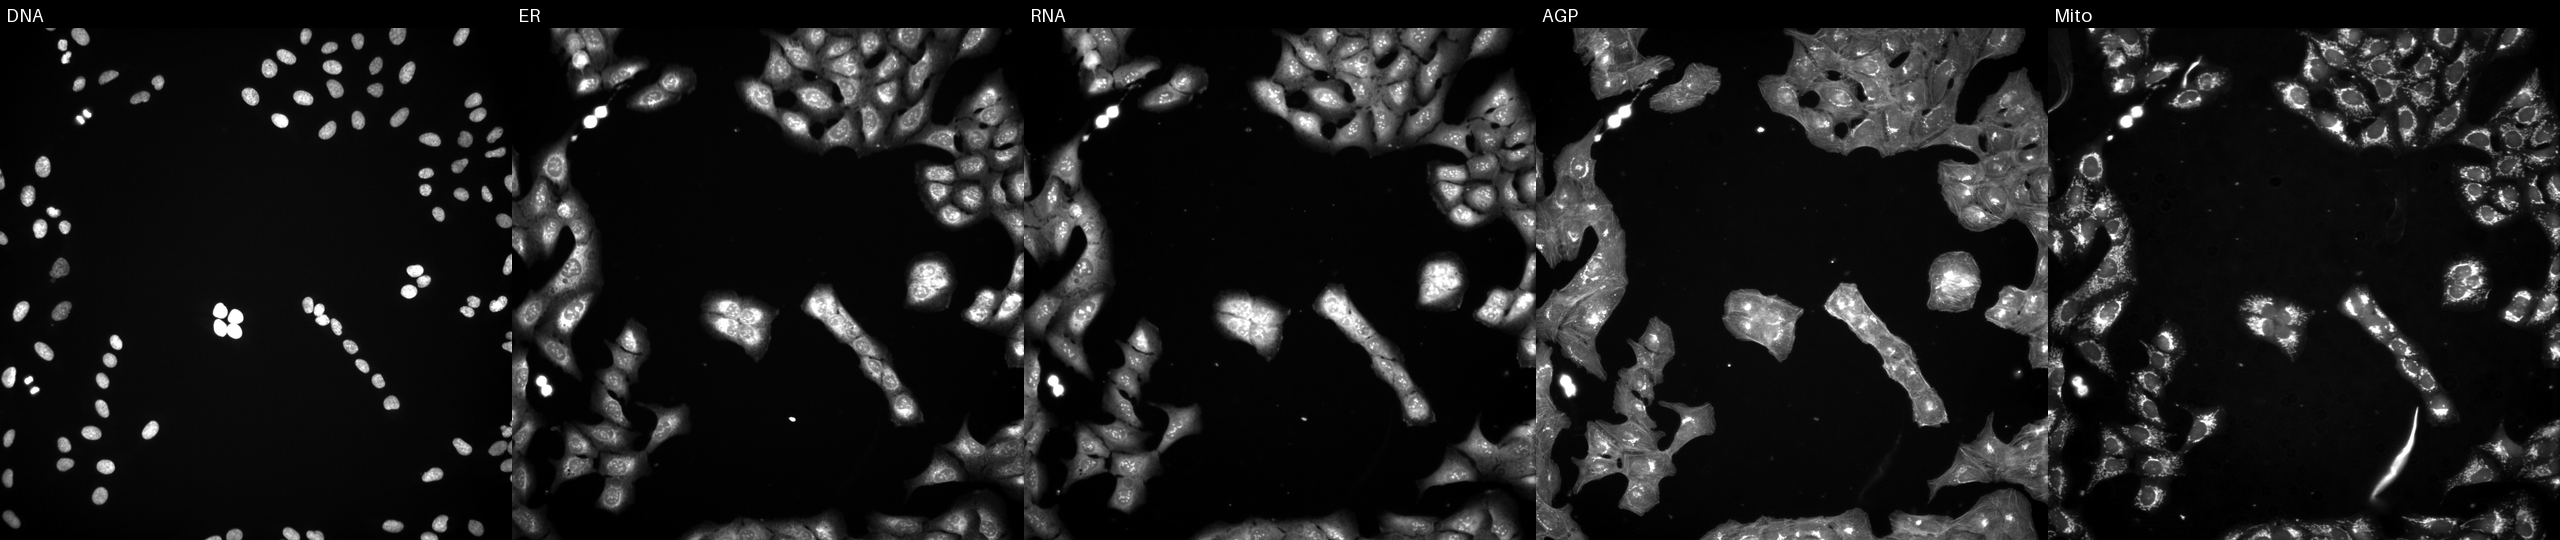
Panels show, left to right, DNA, ER, RNA, AGP, and Mito. U2OS osteosarcoma cells treated with a small-molecule compound (InChIKey BPYGZANGQJXJBZ-UHFFFAOYSA-N) (JUMP id JCP2022_007924). Cell Painting assay, JUMP-CP dataset.